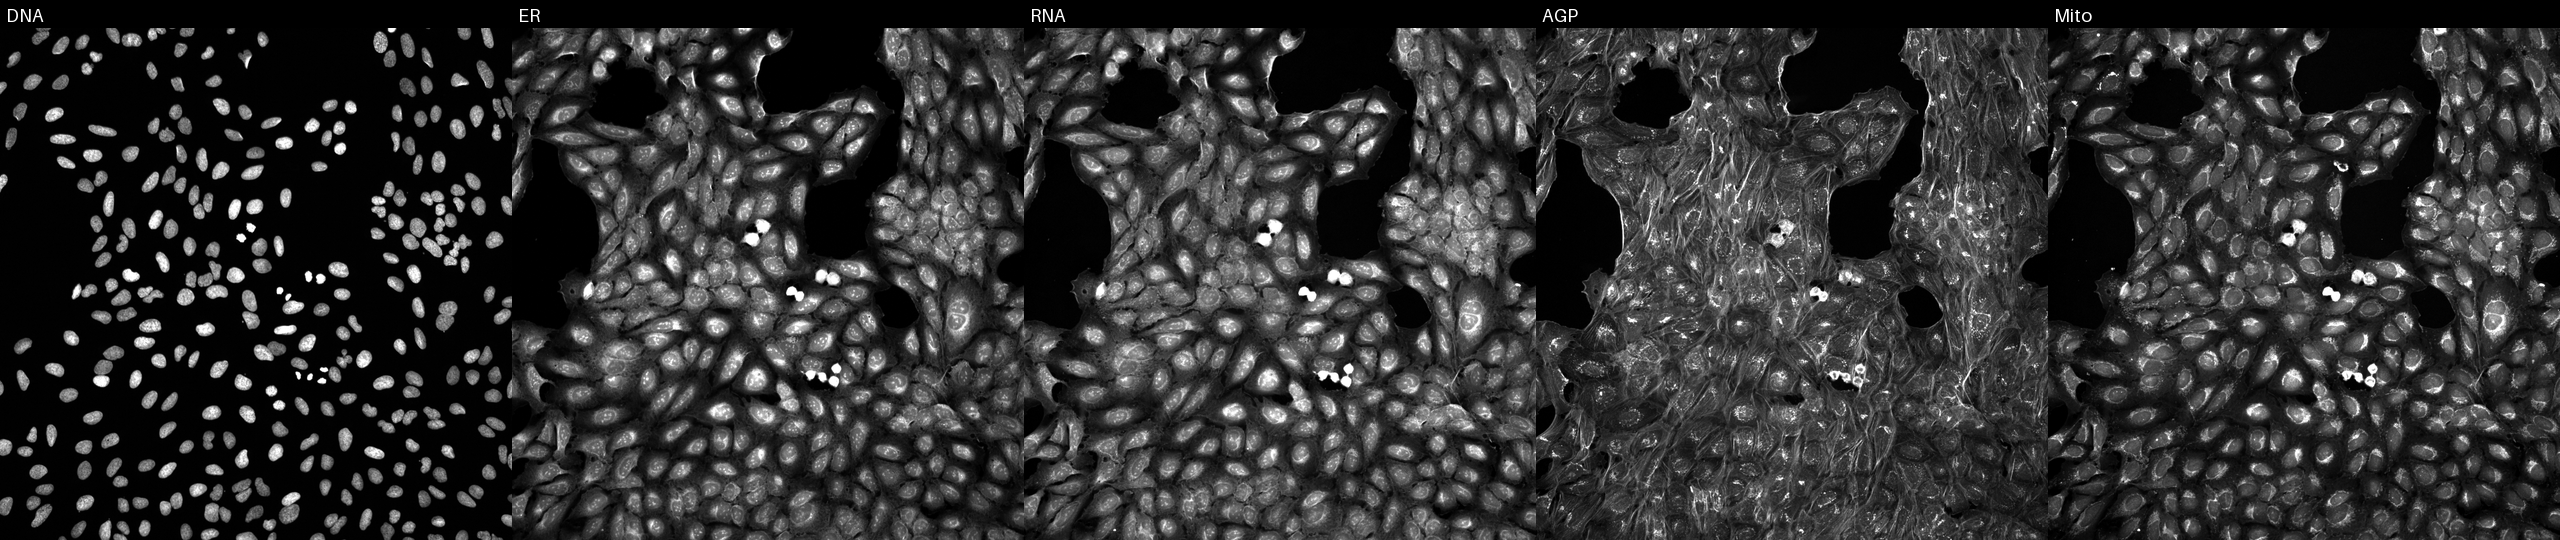
U2OS cells, Cell Painting assay, perturbed with a small-molecule compound (InChIKey KEZUBQDMVKPPFG-UHFFFAOYSA-N). The five panels, left to right, show Hoechst 33342, concanavalin A, SYTO 14, phalloidin and WGA, MitoTracker. Each panel is percentile-stretched 16-bit fluorescence.